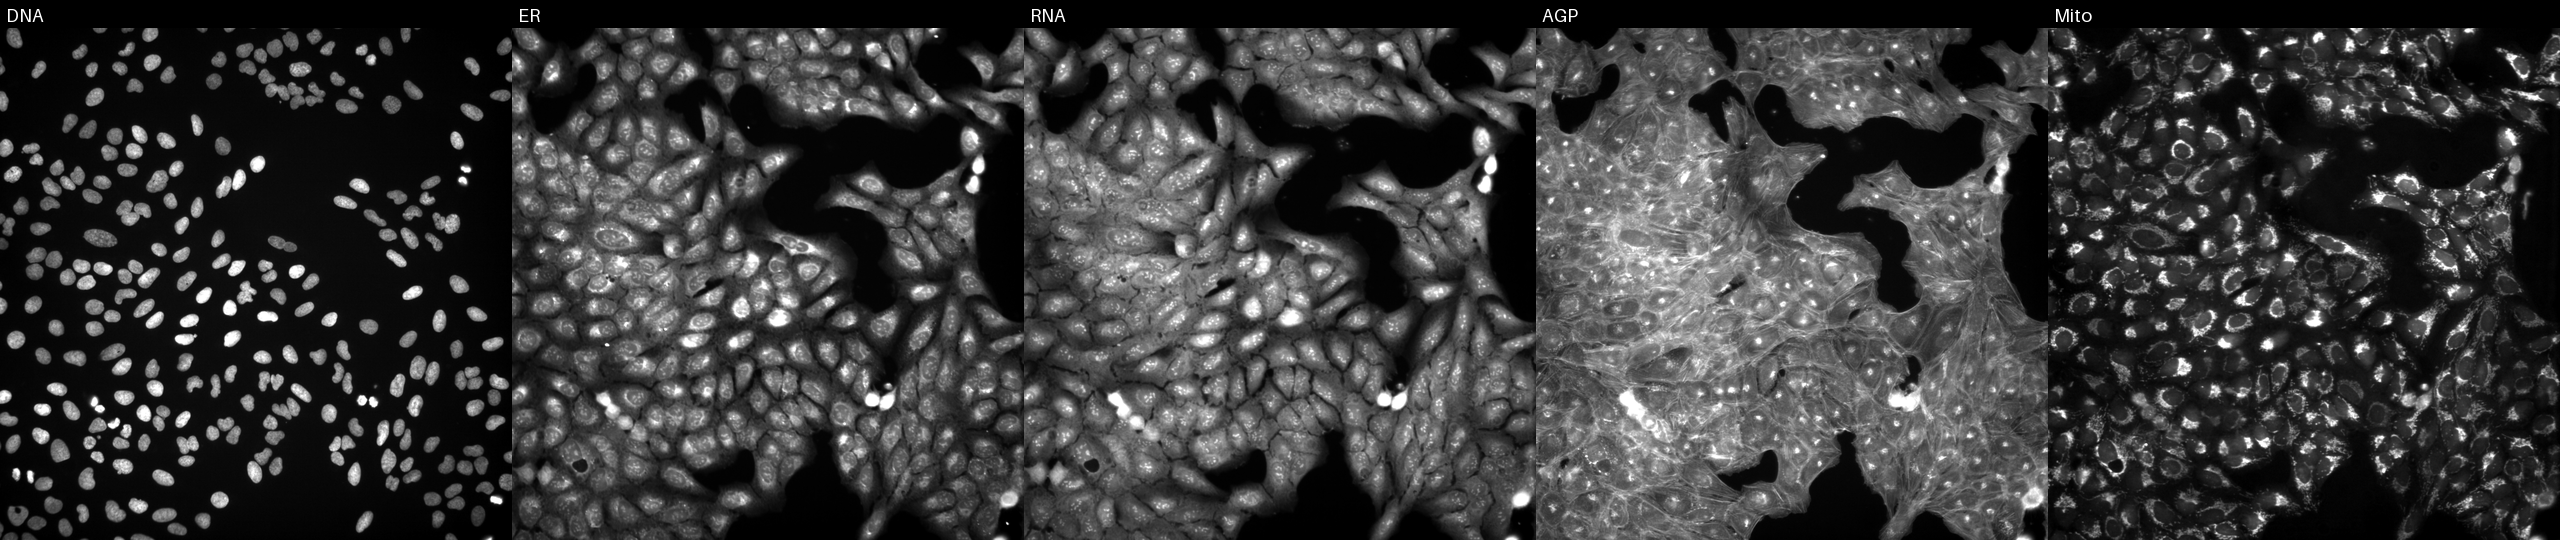
U2OS cells, Cell Painting assay, exposed to DMSO alone as a negative control (JUMP id JCP2022_033924). Panels show, left to right, DNA, ER, RNA, AGP, and Mito. Each panel is percentile-stretched 16-bit fluorescence. Source 3, plate JCPQC053, well K14.